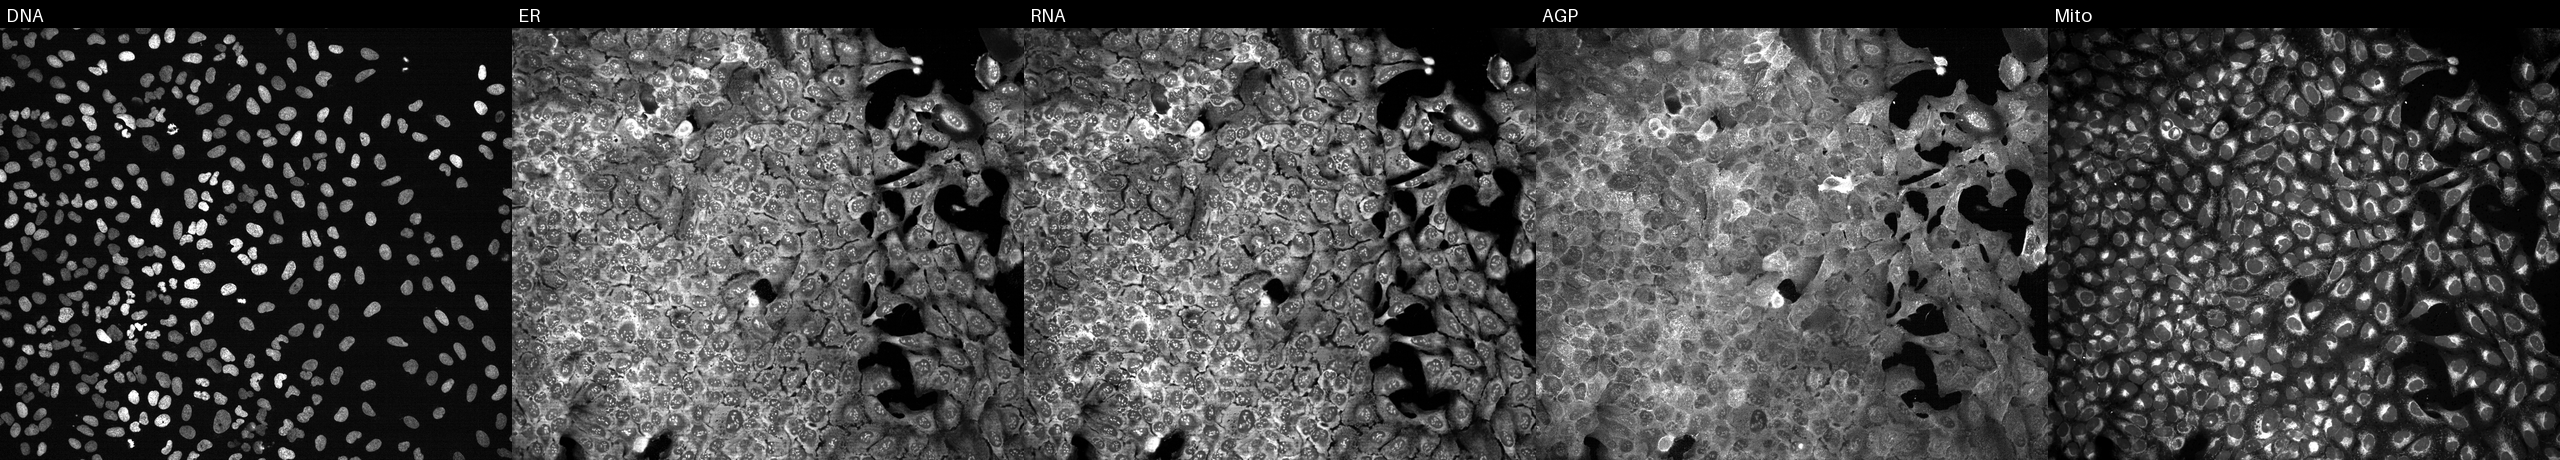
From left to right: DNA (nuclei); ER (endoplasmic reticulum); RNA (nucleoli and cytoplasmic RNA); AGP (actin cytoskeleton, Golgi, and plasma membrane); Mito (mitochondria). U2OS osteosarcoma cells with SCLY knocked out by CRISPR. Cell Painting assay, JUMP-CP dataset.